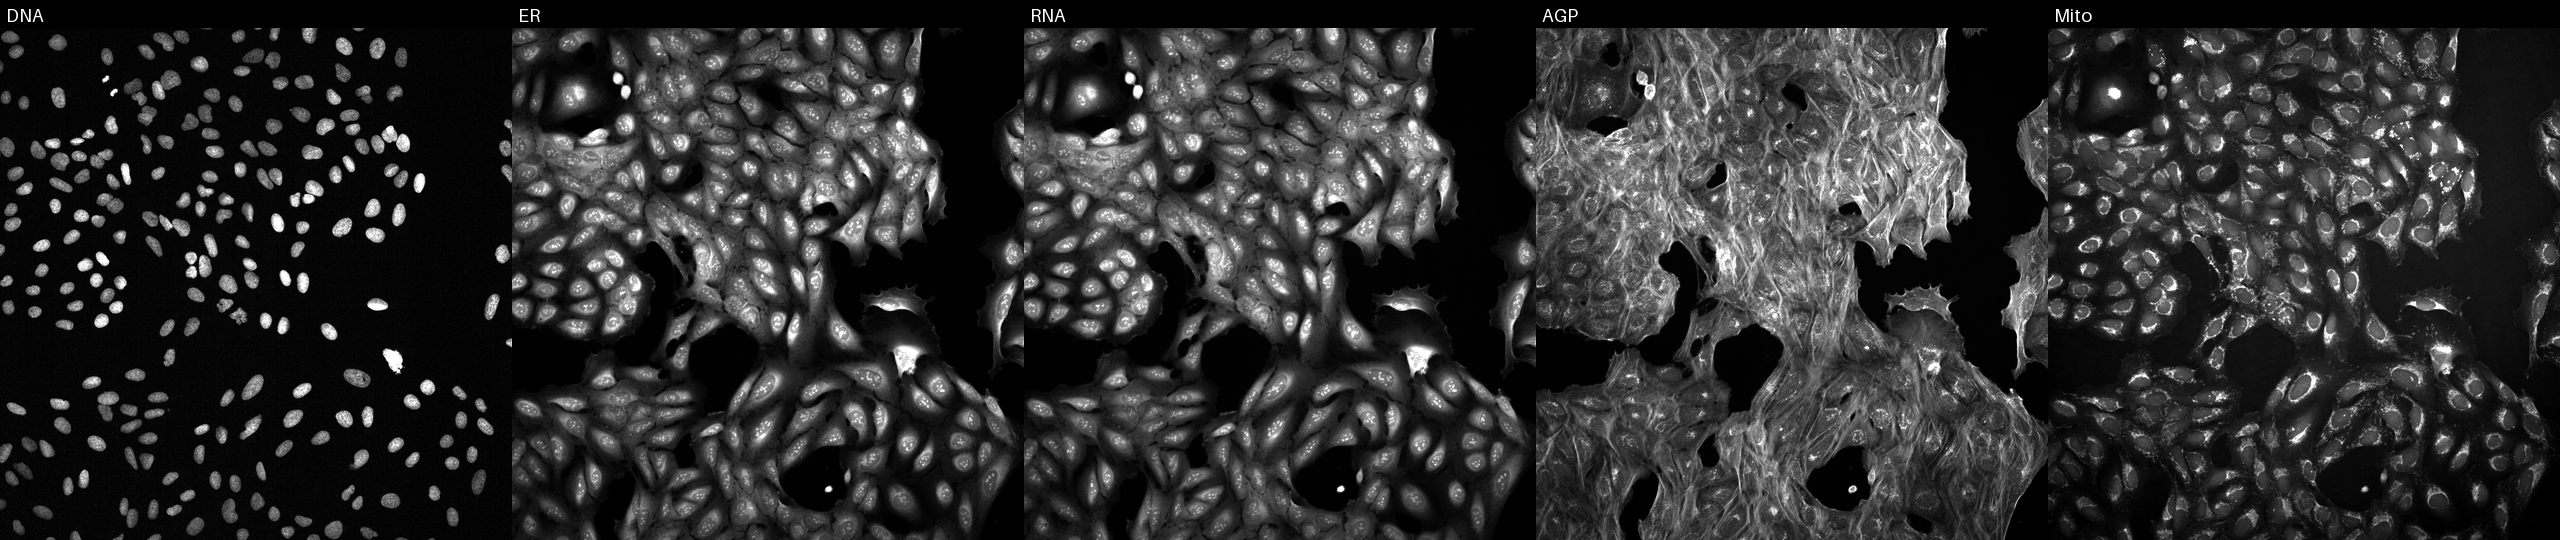
JUMP Cell Painting — COMPOUND plate. U2OS cells with an unidentified perturbation (not annotated in JUMP metadata). From left to right: DNA, ER, RNA, AGP, and Mito.